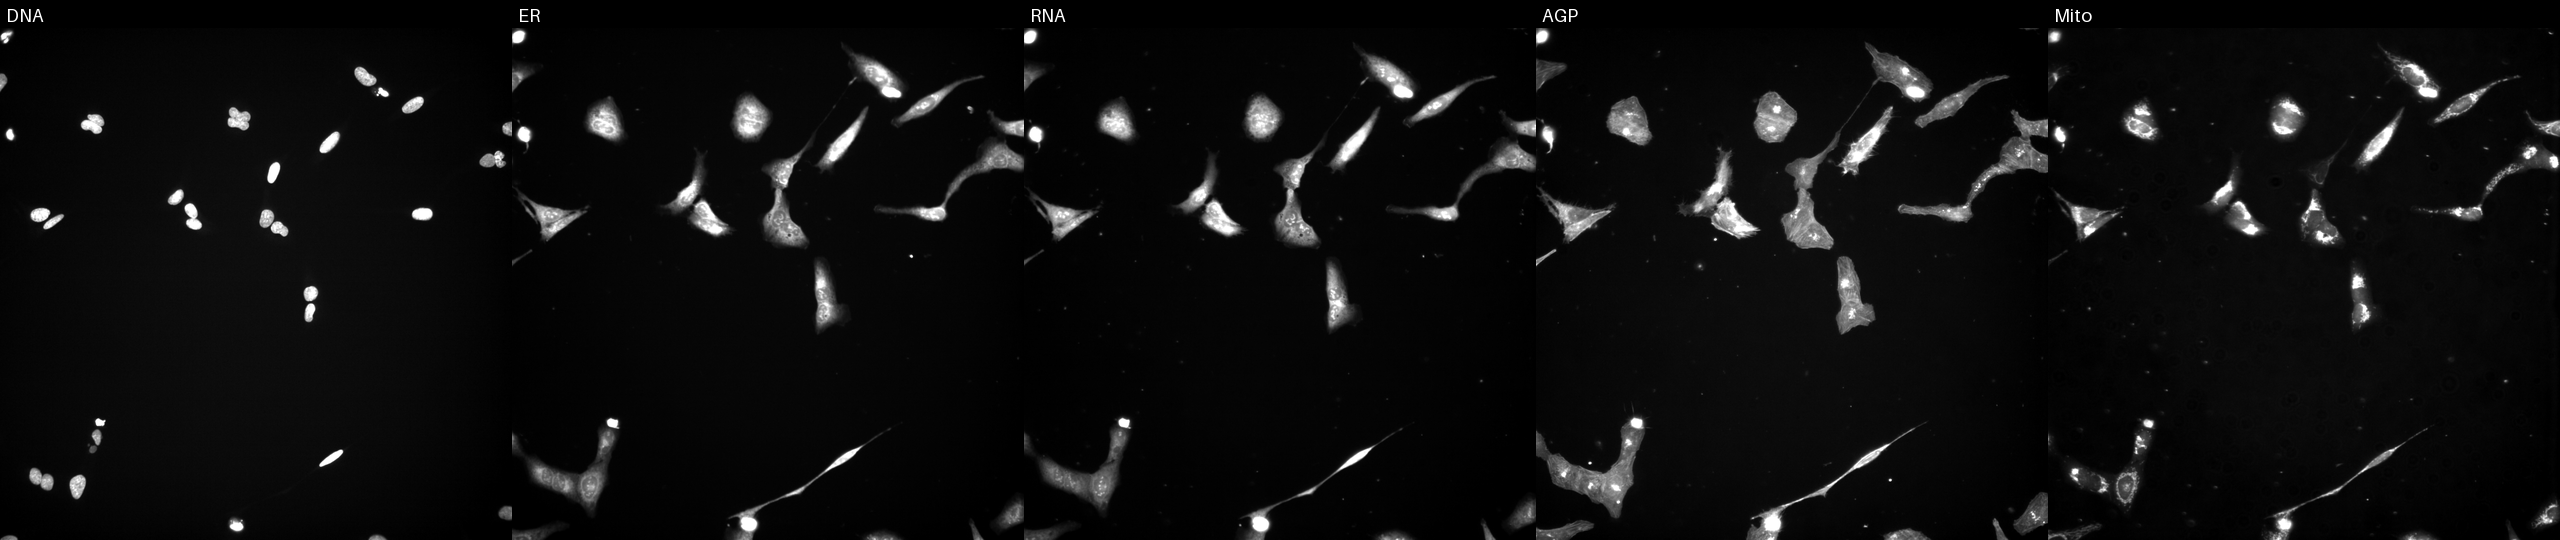
Five-channel Cell Painting image of U2OS cells treated with a small-molecule compound (InChIKey AYCPARAPKDAOEN-UHFFFAOYSA-N). Panels show, left to right, DNA (nuclei); ER (endoplasmic reticulum); RNA (nucleoli and cytoplasmic RNA); AGP (actin cytoskeleton, Golgi, and plasma membrane); Mito (mitochondria).